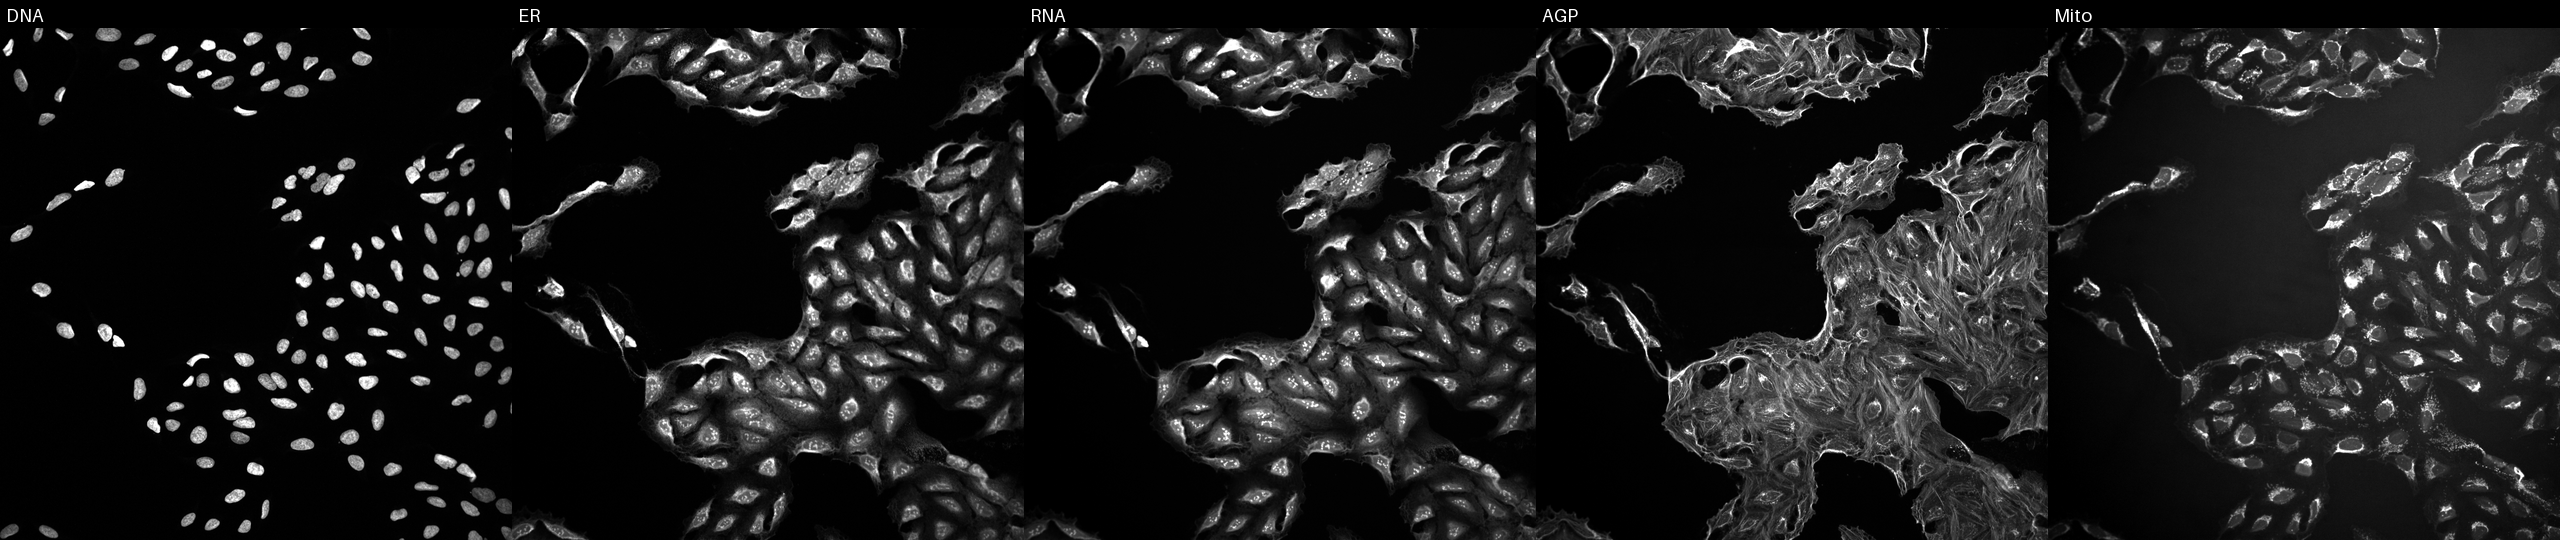
This image strip shows the five Cell Painting channels for a single field of U2OS cells exposed to DMSO alone as a negative control. Channels (left→right): Hoechst 33342, concanavalin A, SYTO 14, phalloidin and WGA, MitoTracker.